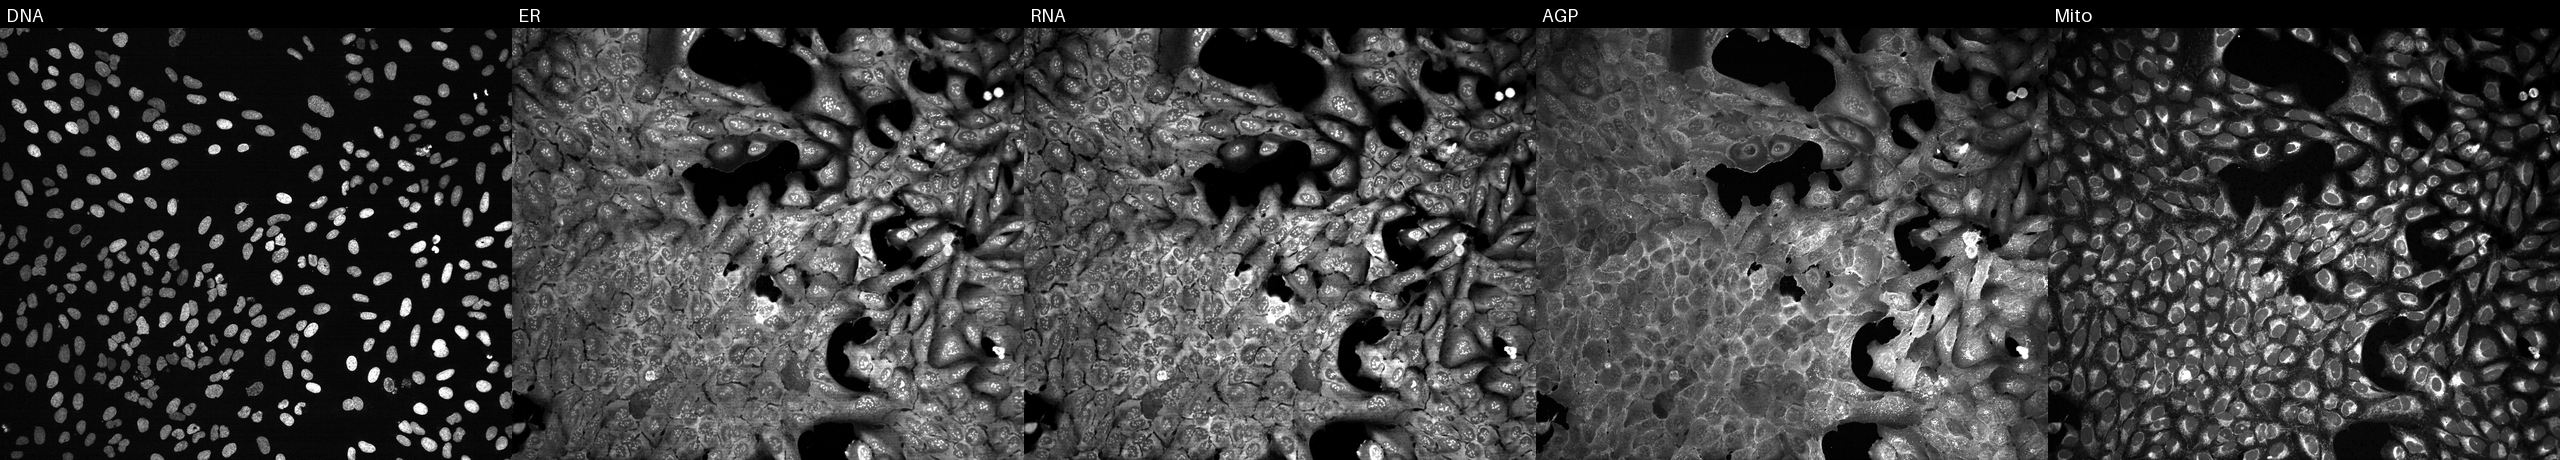
This image strip shows the five Cell Painting channels for a single field of U2OS cells following CRISPR knockout of MMP28 (JUMP id JCP2022_804225). Channels (left→right): Hoechst 33342, concanavalin A, SYTO 14, phalloidin and WGA, MitoTracker.